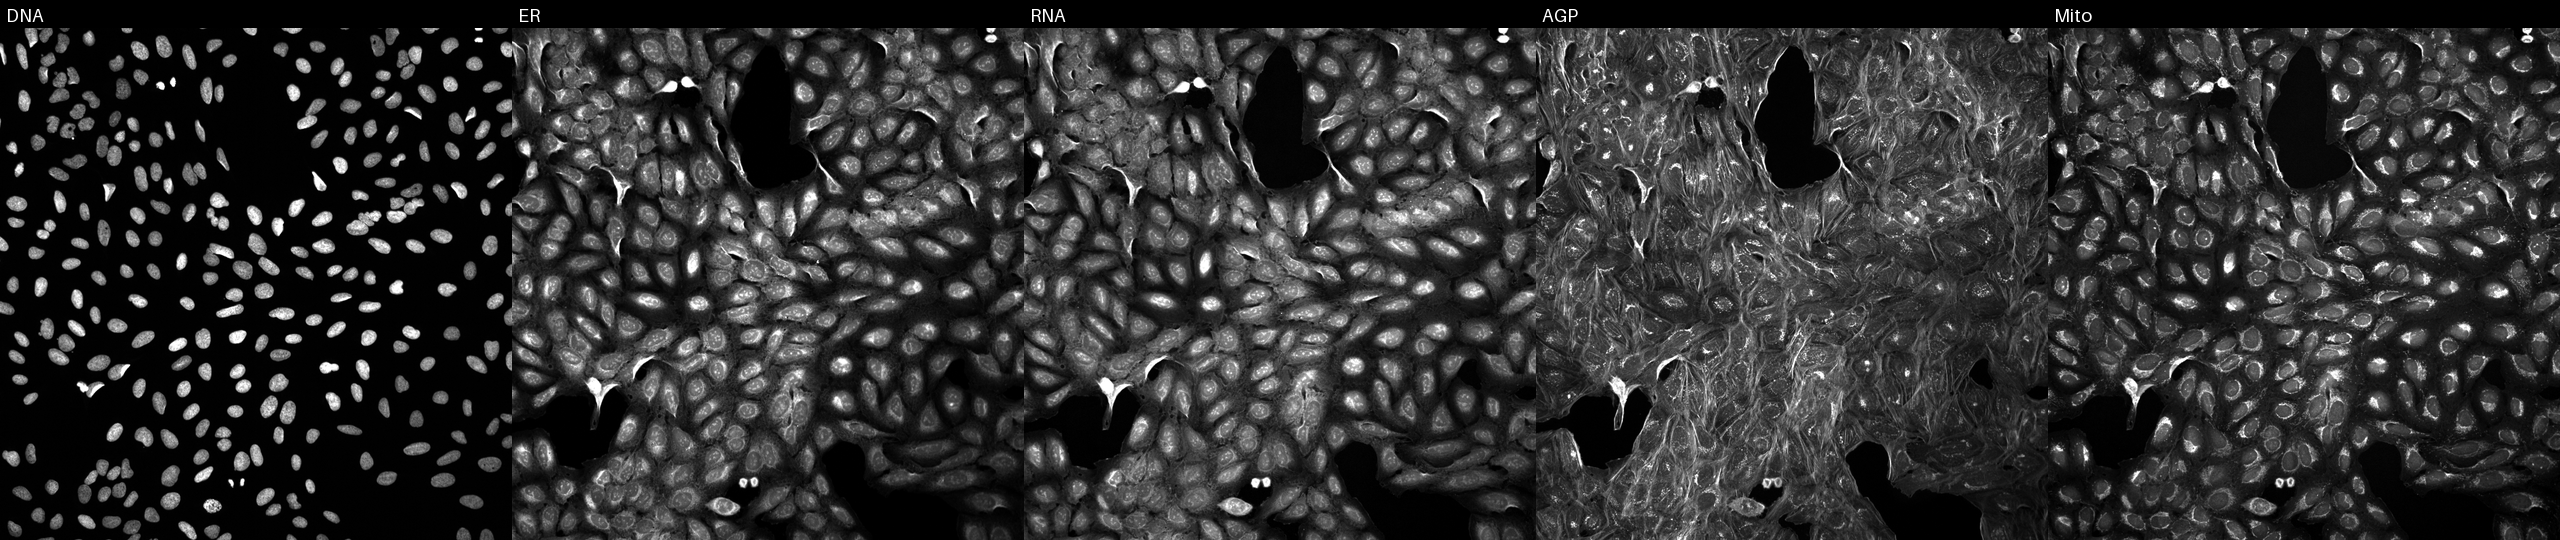
U2OS cells, Cell Painting assay, treated with a small-molecule compound (InChIKey AFJRDFWMXUECEW-UHFFFAOYSA-N) (JUMP id JCP2022_001036). Panels show, left to right, DNA, ER, RNA, AGP, and Mito. Each panel is percentile-stretched 16-bit fluorescence. Source 5, plate ACPJUM012, well L19.